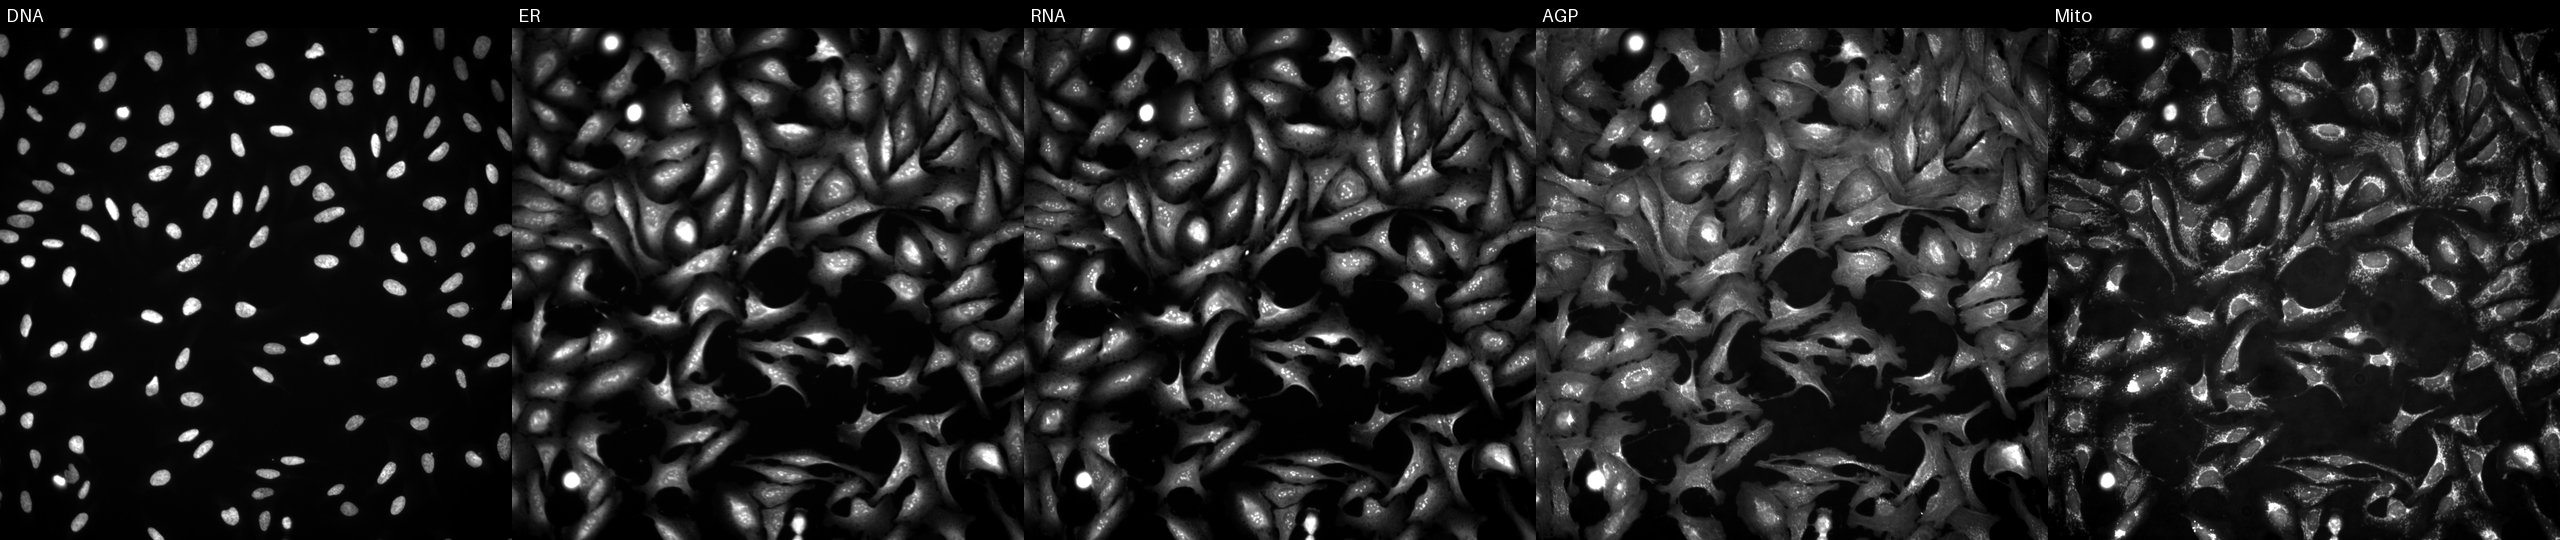
High-content fluorescence microscopy (Cell Painting). Cell line: U2OS. Perturbation: transduced with an ORF construct for C20orf27 (JUMP id JCP2022_911308). Channels (left→right): DNA, ER, RNA, AGP, and Mito.